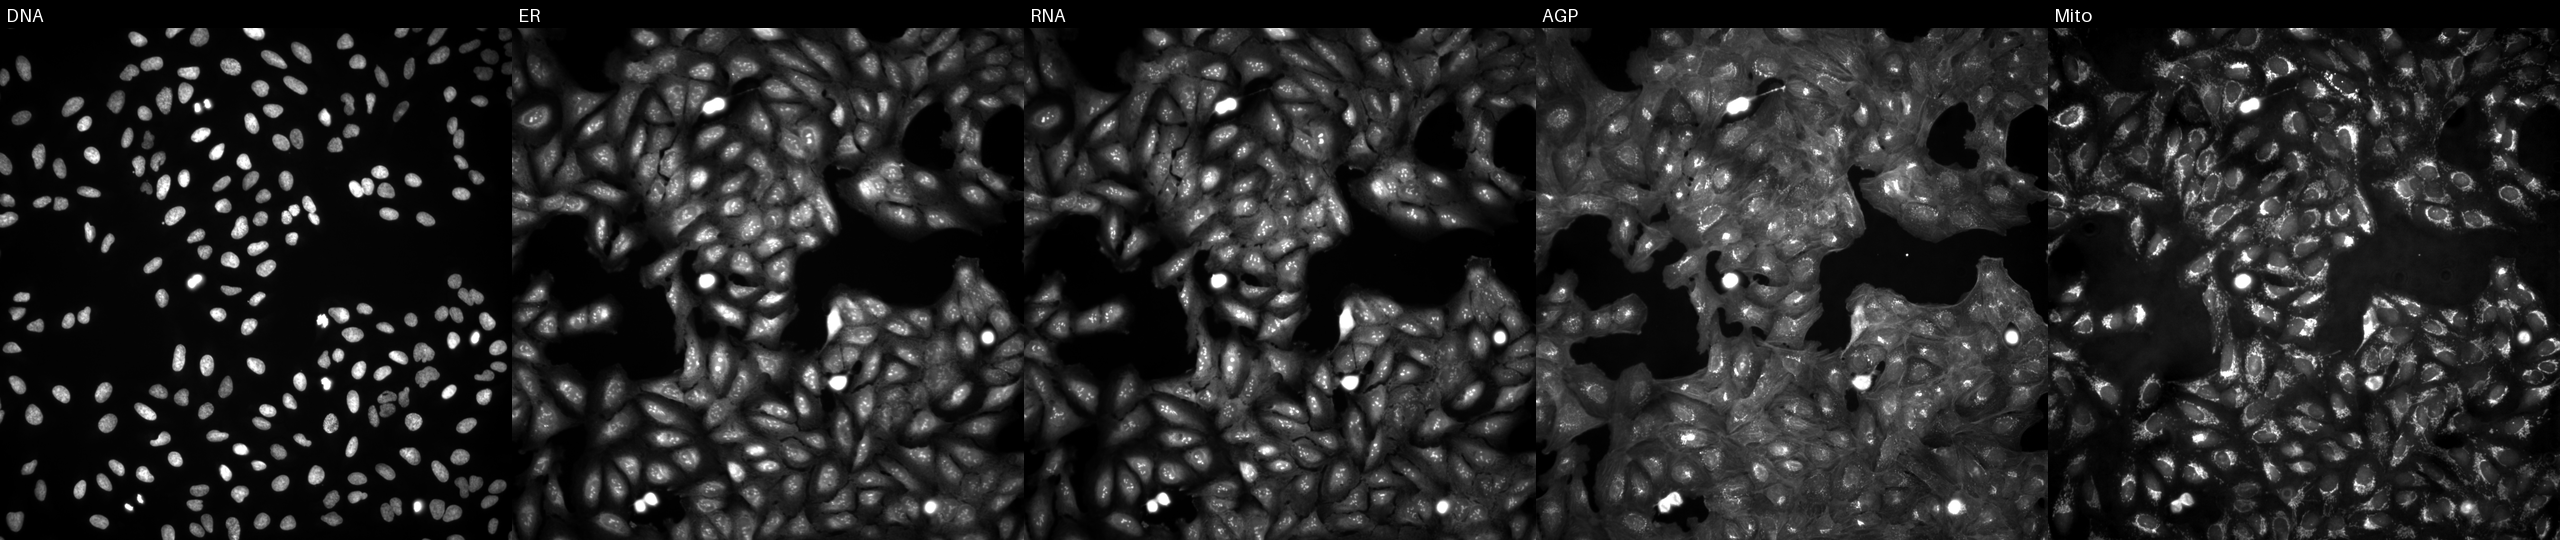
High-content fluorescence microscopy (Cell Painting). Cell line: U2OS. Perturbation: untreated (empty-well control) (JUMP id JCP2022_999999). Channels (left→right): Hoechst 33342, concanavalin A, SYTO 14, phalloidin and WGA, MitoTracker. Source 4, plate BR00123946, well D01.